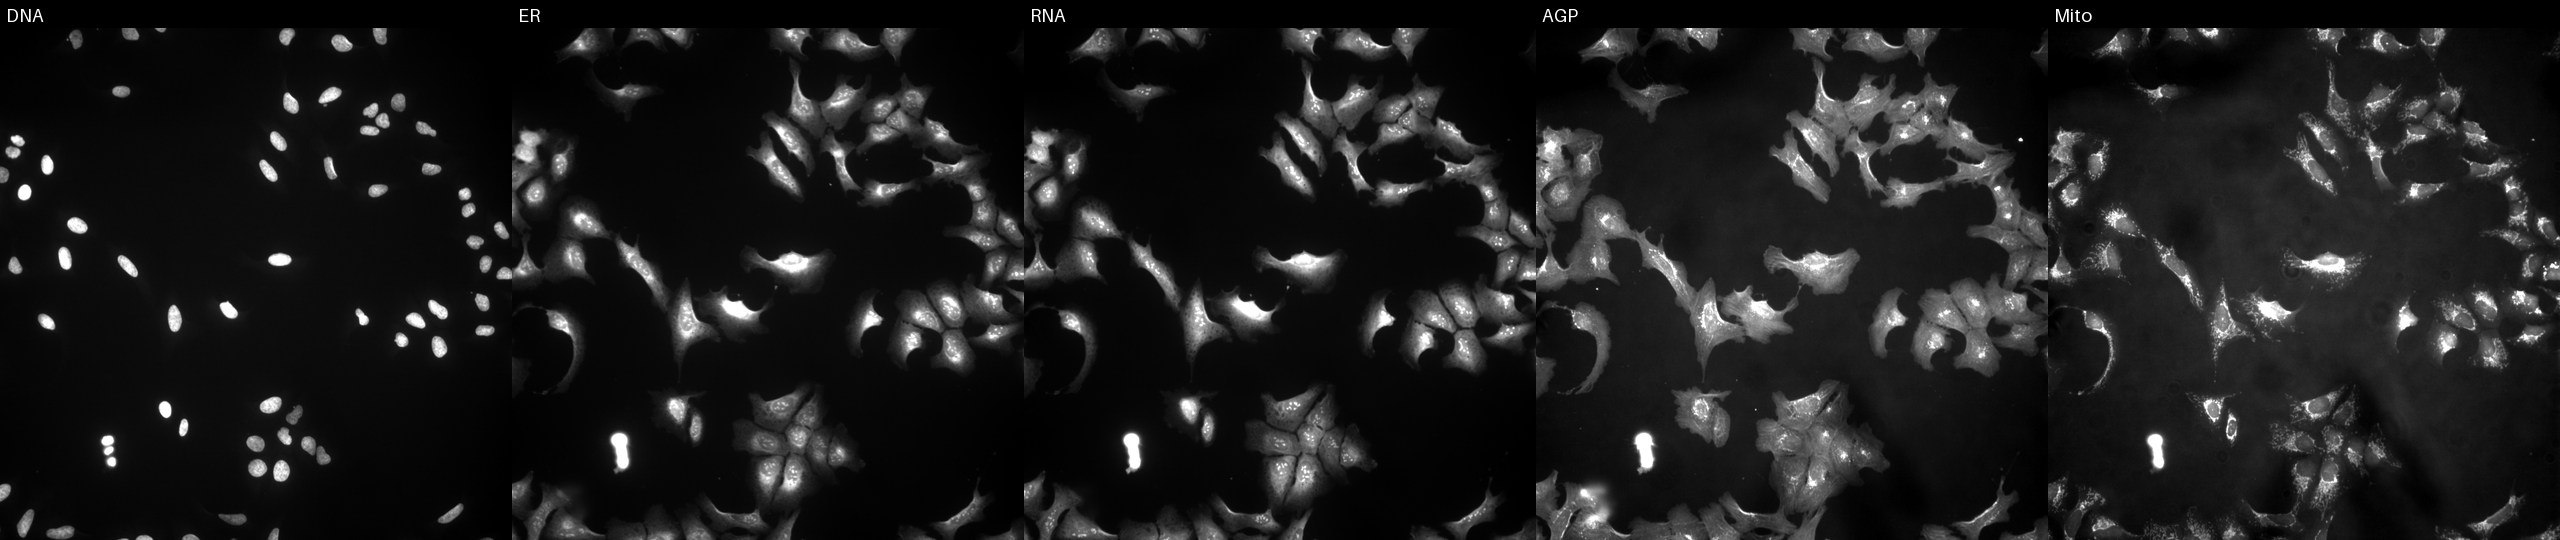
U2OS cells, Cell Painting assay, expressing LacZ (ORF negative control) (JUMP id JCP2022_915131). From left to right: DNA, ER, RNA, AGP, and Mito. Each panel is percentile-stretched 16-bit fluorescence.